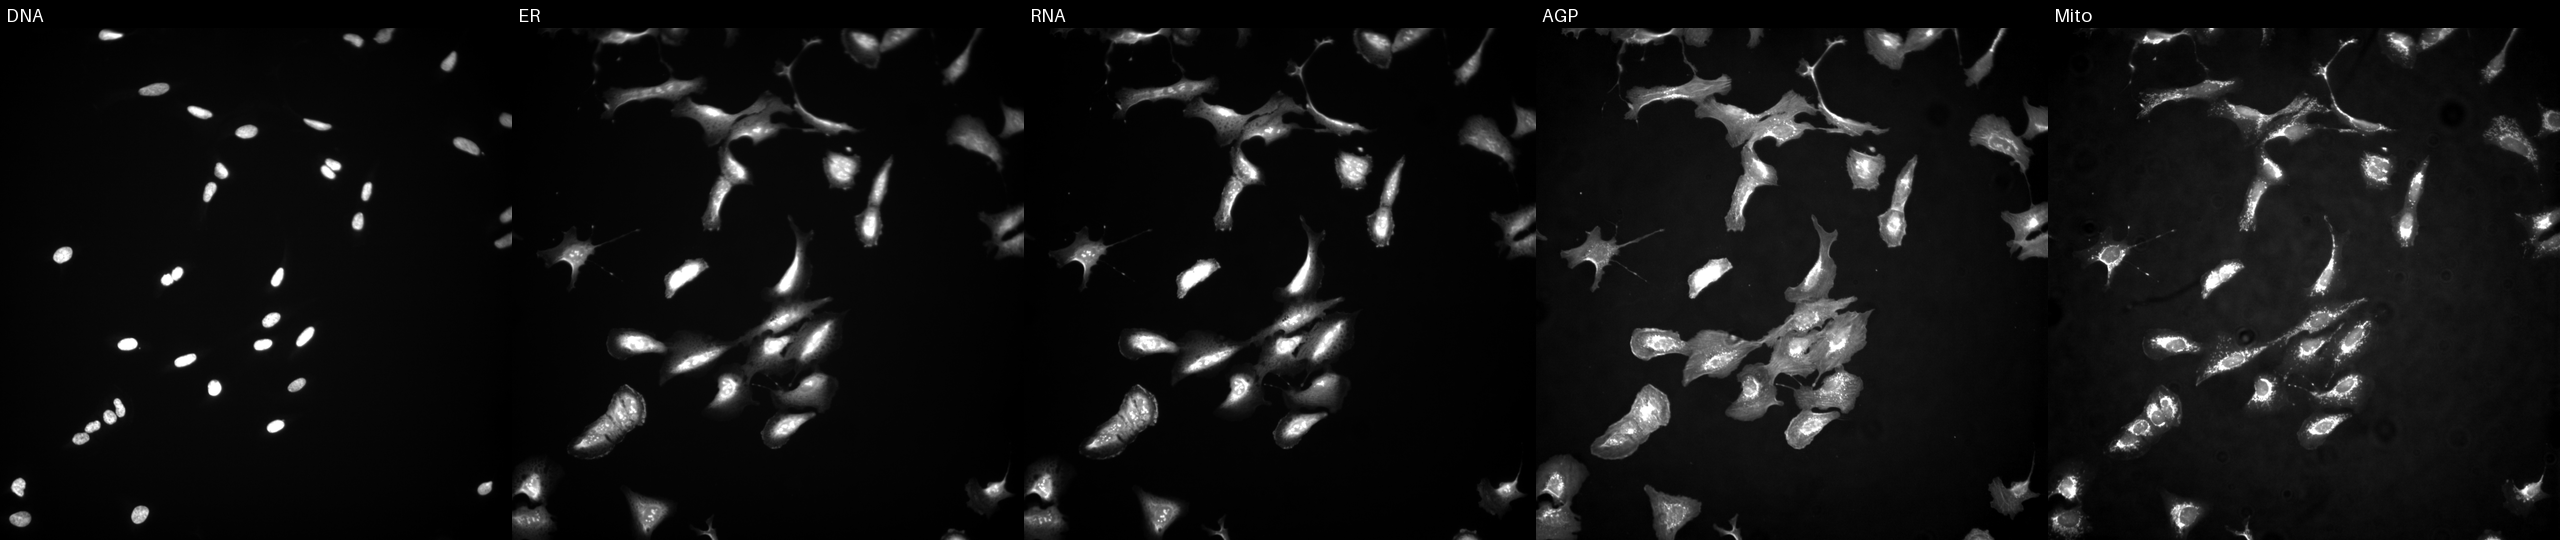
U2OS cells, Cell Painting assay, with RNF166 overexpressed (ORF) (JUMP id JCP2022_908794). From left to right: DNA, ER, RNA, AGP, and Mito. Each panel is percentile-stretched 16-bit fluorescence. Source 4, plate BR00117035, well C20.